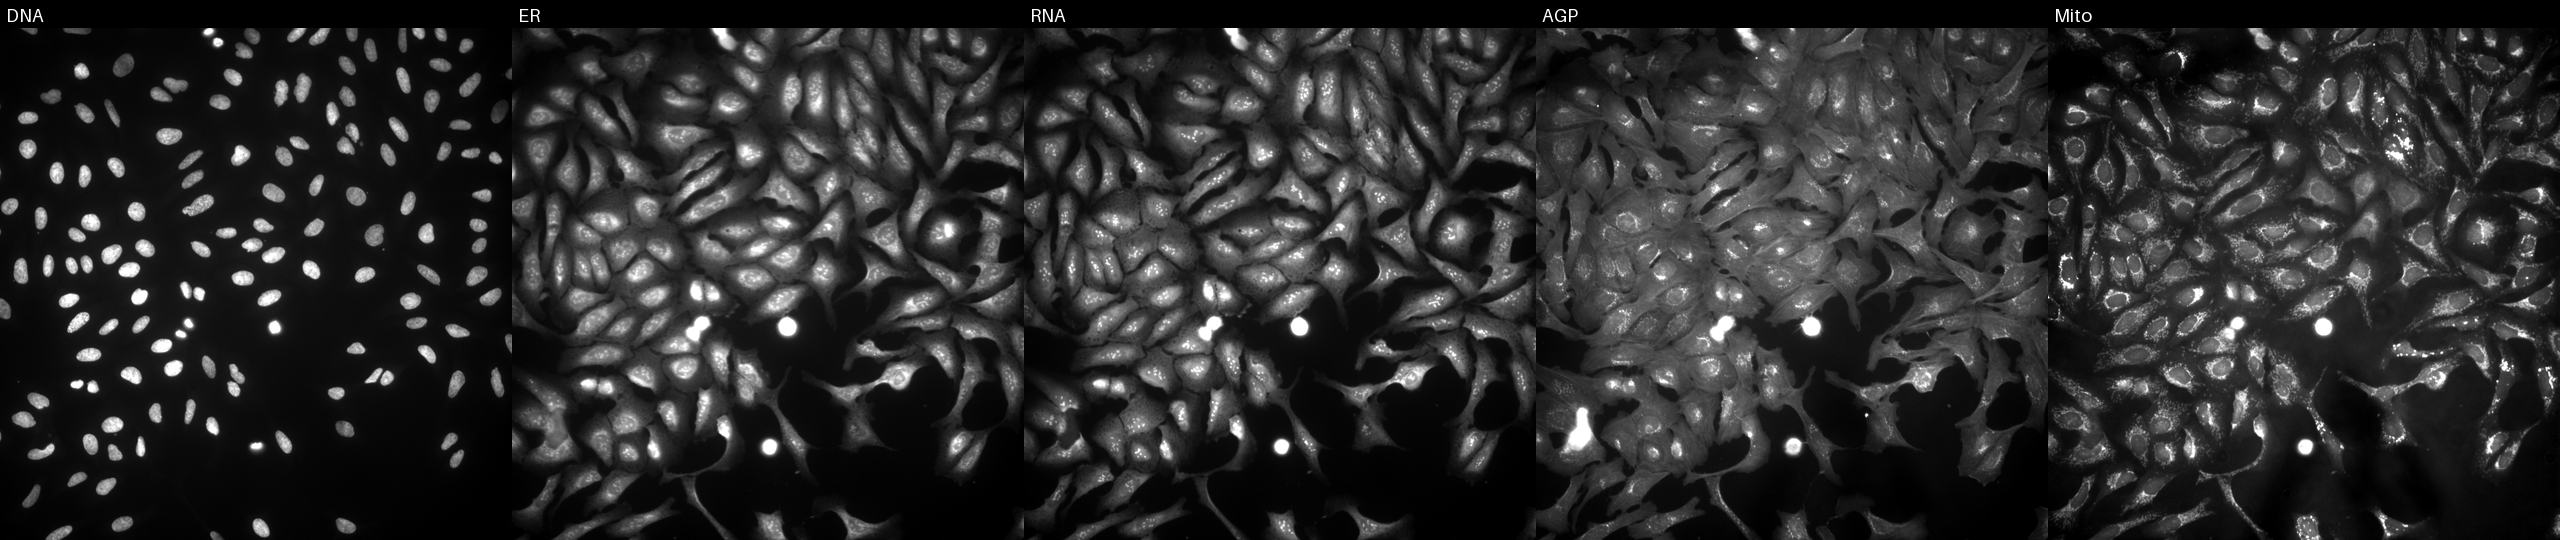
This image strip shows the five Cell Painting channels for a single field of U2OS cells with NARS2 overexpressed (ORF) (JUMP id JCP2022_913316). Panels show, left to right, DNA (nuclei); ER (endoplasmic reticulum); RNA (nucleoli and cytoplasmic RNA); AGP (actin cytoskeleton, Golgi, and plasma membrane); Mito (mitochondria).